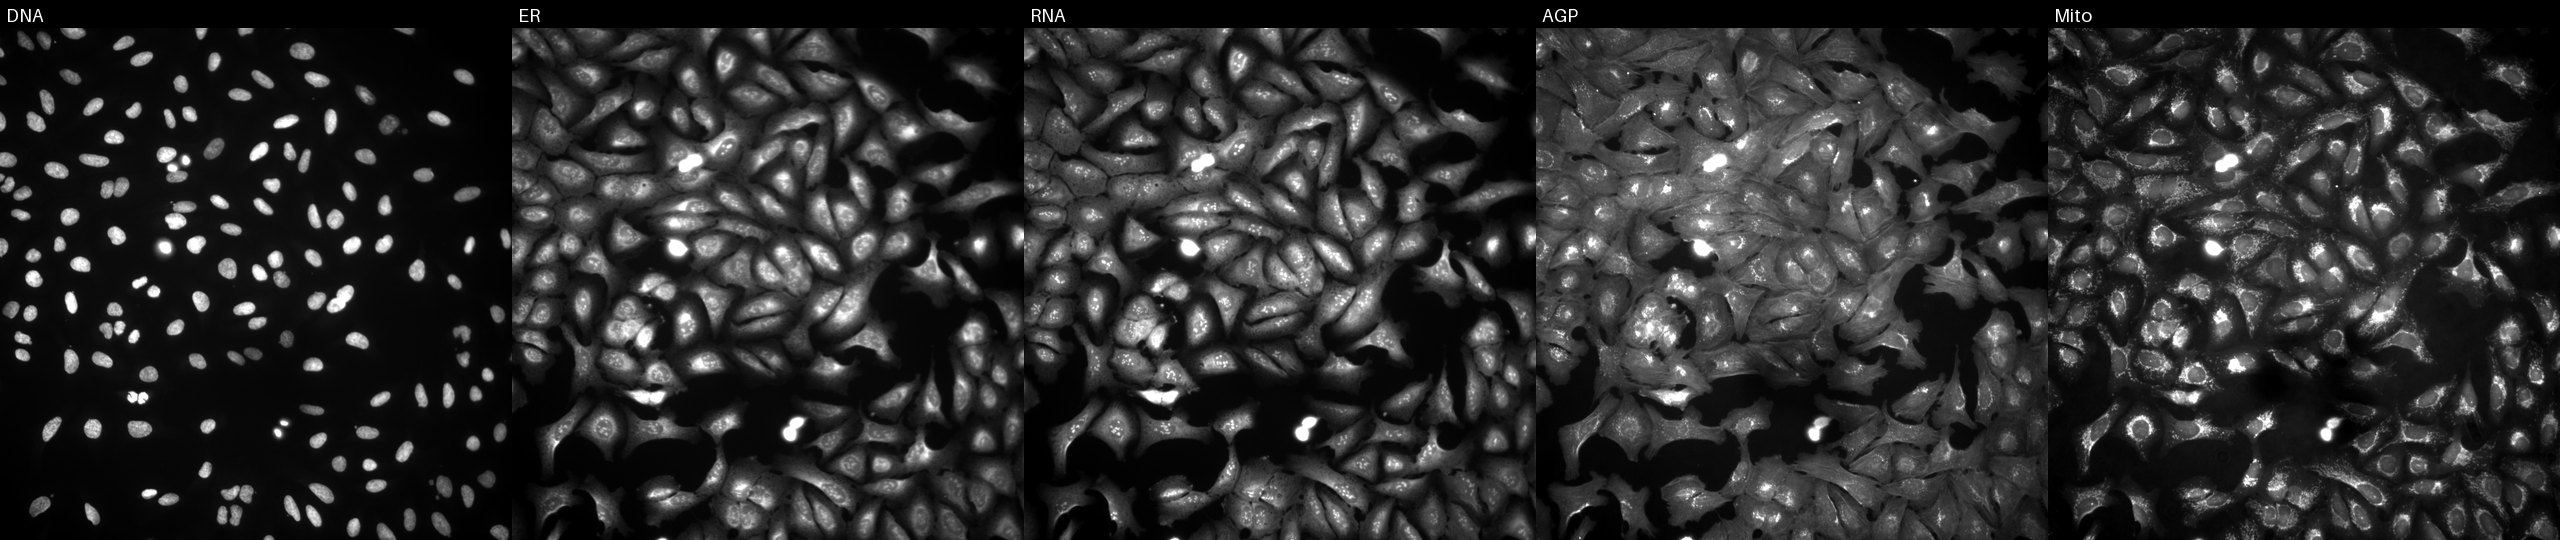
Channels (left→right): DNA (nuclei); ER (endoplasmic reticulum); RNA (nucleoli and cytoplasmic RNA); AGP (actin cytoskeleton, Golgi, and plasma membrane); Mito (mitochondria). U2OS osteosarcoma cells overexpressing YPEL1 via ORF transduction (JUMP id JCP2022_907598). Cell Painting assay, JUMP-CP dataset.